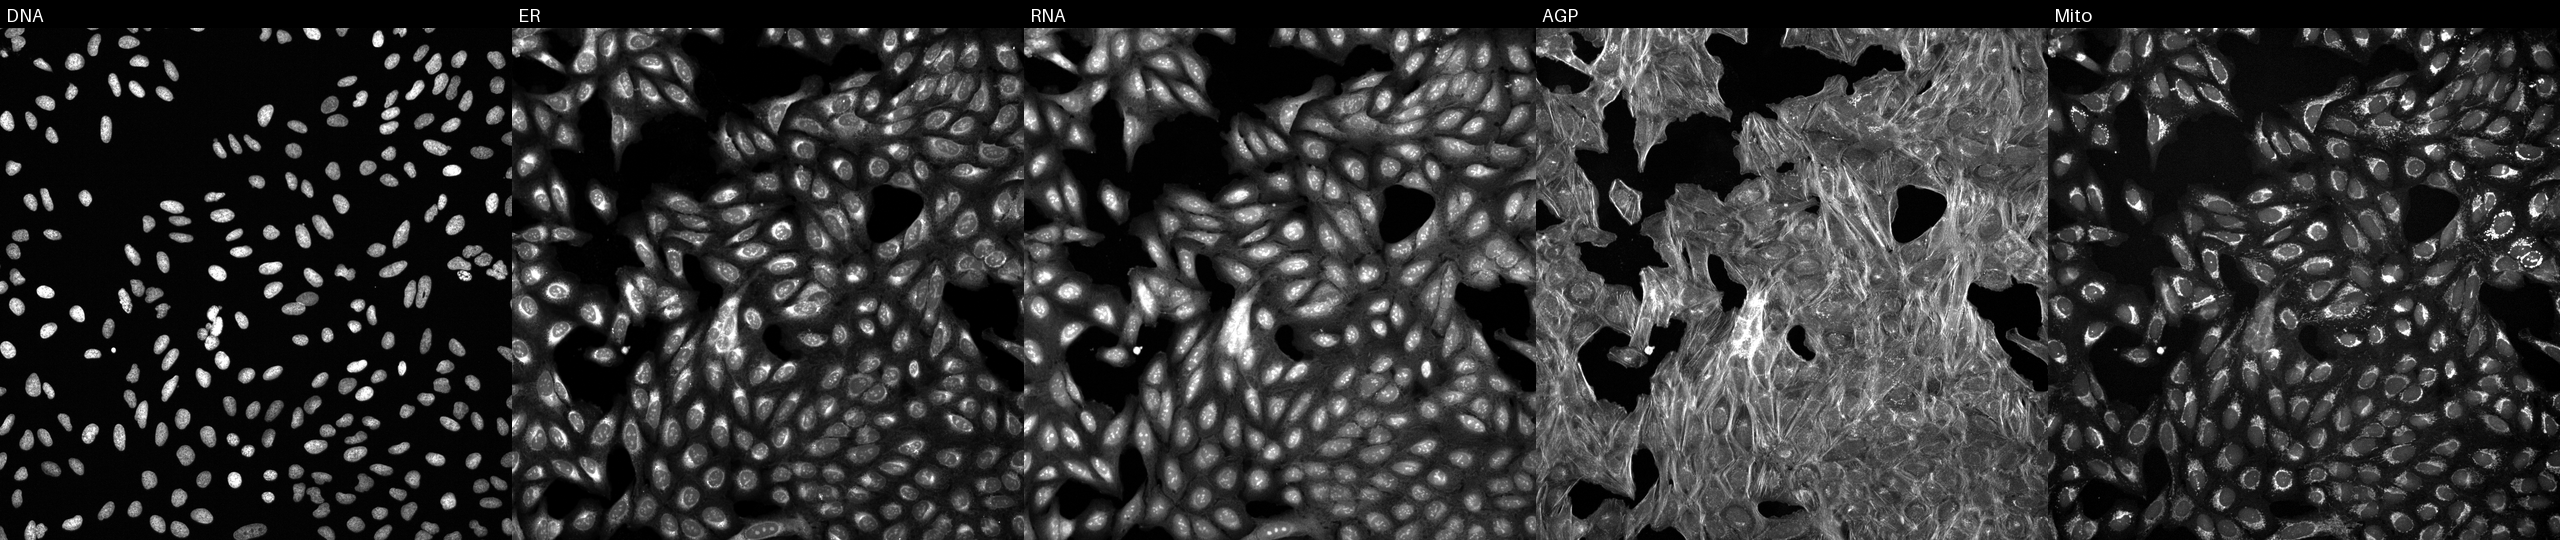
The five panels, left to right, show DNA, ER, RNA, AGP, and Mito. U2OS osteosarcoma cells exposed to a small-molecule compound (JUMP id JCP2022_030616). Cell Painting assay, JUMP-CP dataset.